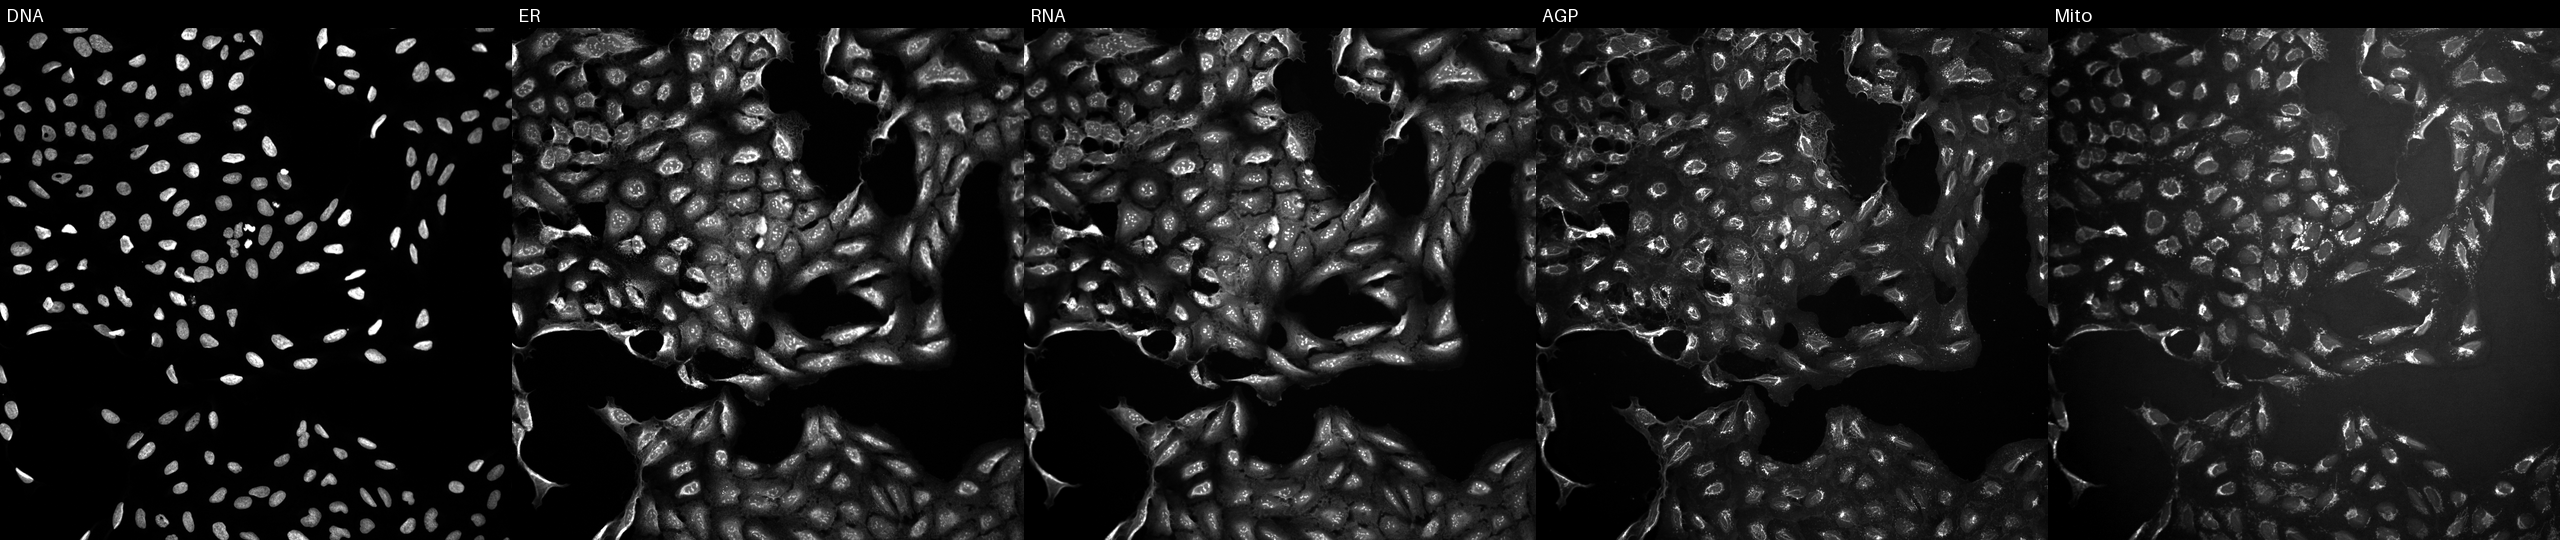
Five-channel Cell Painting image of U2OS cells exposed to a small-molecule compound (InChIKey BDNFQGRSKSQXRI-UHFFFAOYSA-N). The five panels, left to right, show DNA, ER, RNA, AGP, and Mito.